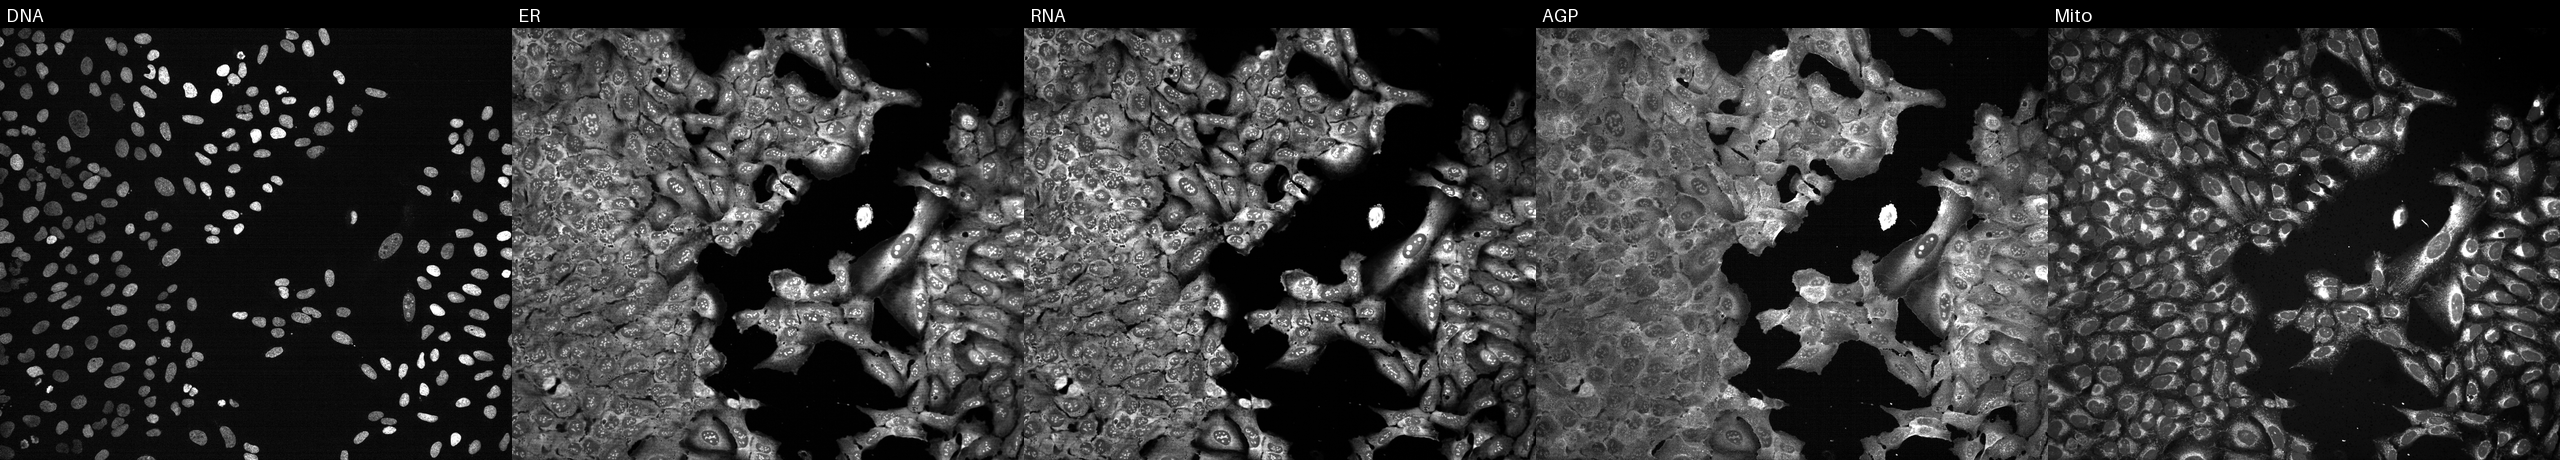
U2OS cells, Cell Painting assay, CRISPR-edited to disrupt MYO1E (JUMP id JCP2022_804384). Panels show, left to right, Hoechst 33342, concanavalin A, SYTO 14, phalloidin and WGA, MitoTracker. Each panel is percentile-stretched 16-bit fluorescence. Source 13, plate CP-CC9-R3-01, well H07.